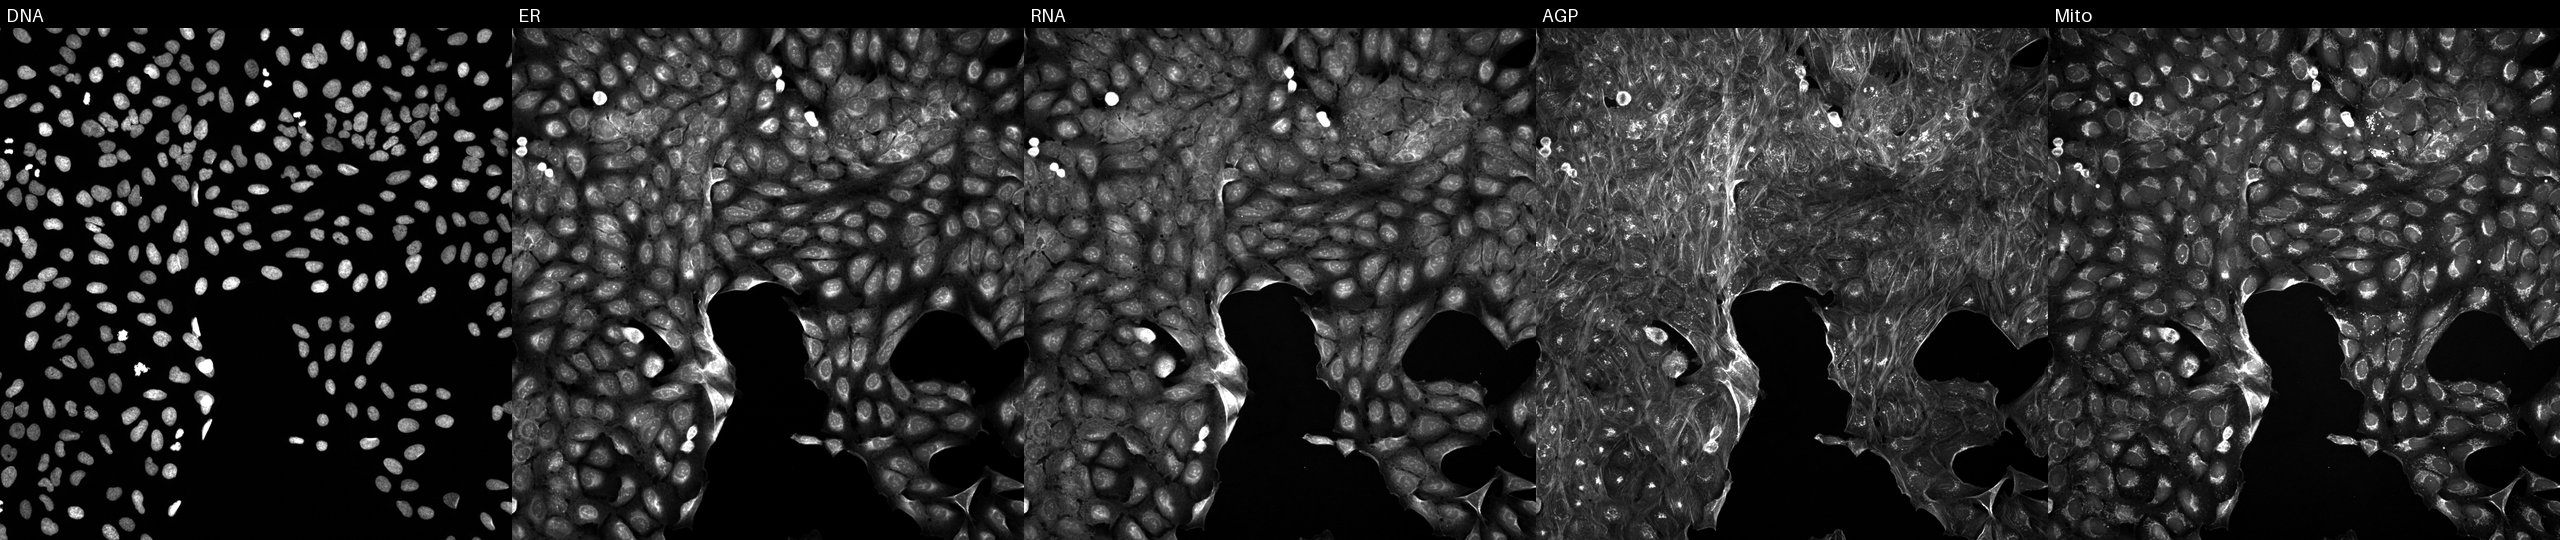
U2OS cells, Cell Painting assay, perturbed with a small-molecule compound. Channels (left→right): Hoechst 33342, concanavalin A, SYTO 14, phalloidin and WGA, MitoTracker. Each panel is percentile-stretched 16-bit fluorescence.